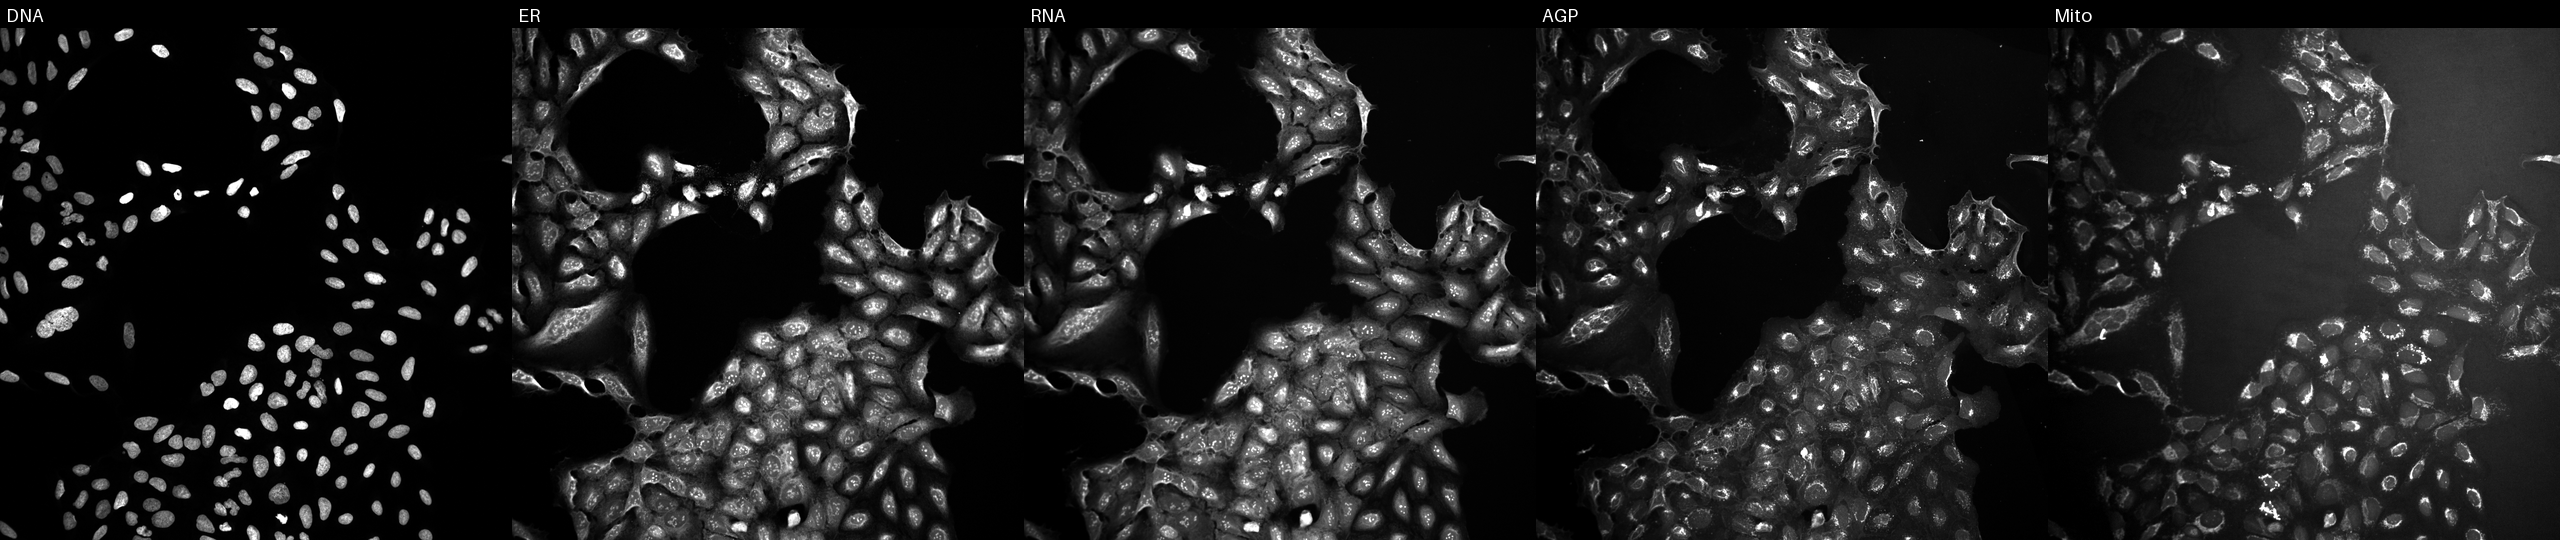
High-content fluorescence microscopy (Cell Painting). Cell line: U2OS. Perturbation: treated with DMSO vehicle only (negative control). From left to right: DNA, ER, RNA, AGP, and Mito. Source 10, plate Dest210803-153958, well H22.